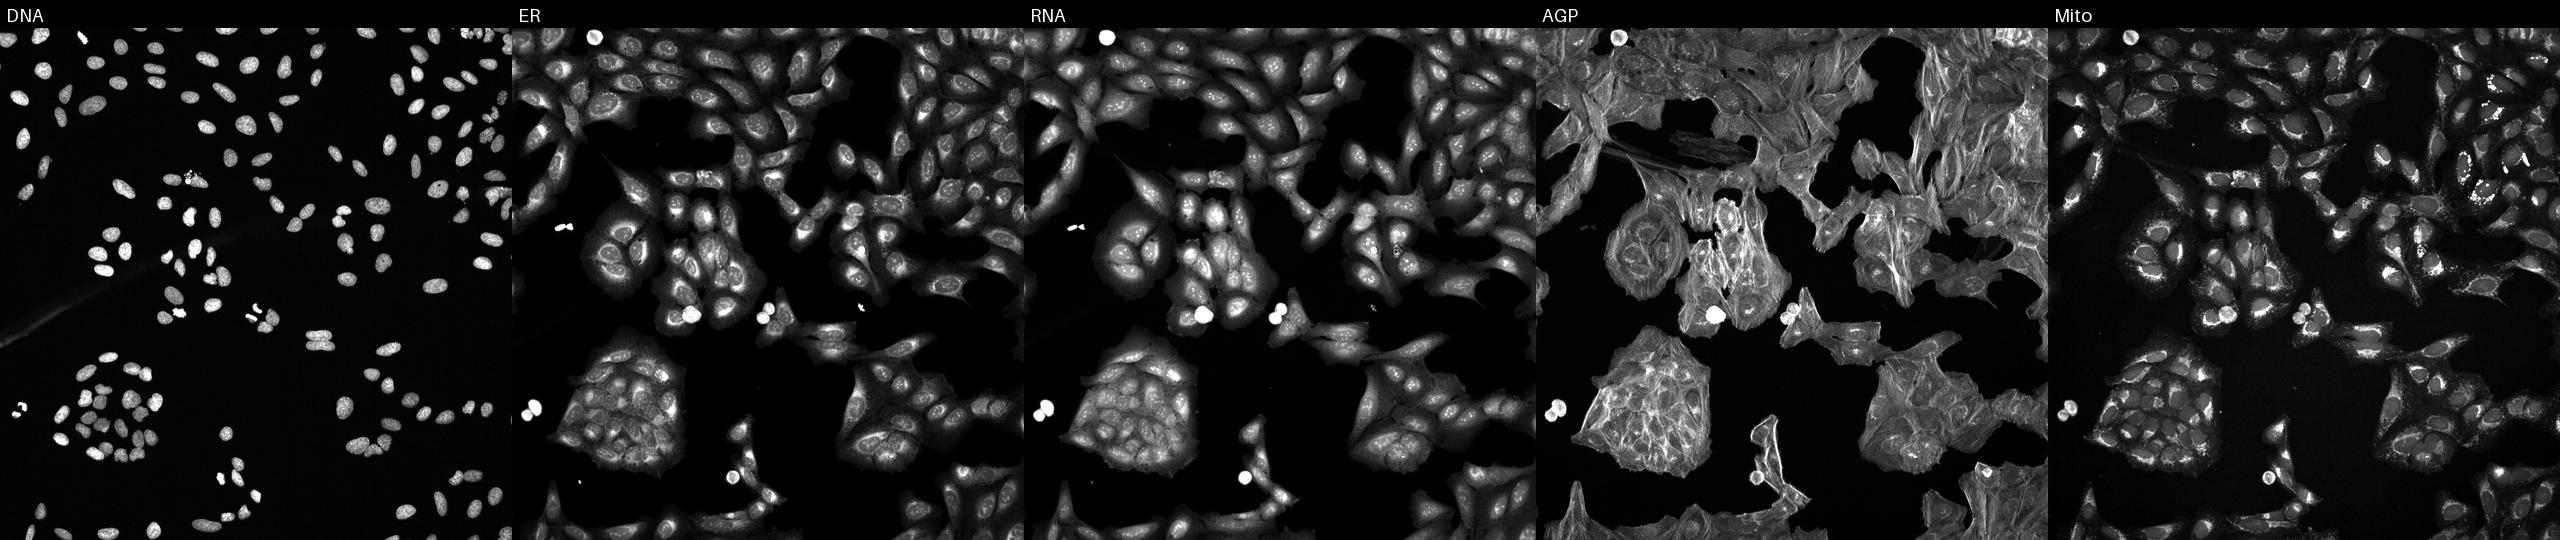
Five-channel Cell Painting image of U2OS cells exposed to the positive-control compound TC-S-7004 (JUMP id JCP2022_012818). From left to right: DNA, ER, RNA, AGP, and Mito. Source 6, plate 110000293093, well K12.